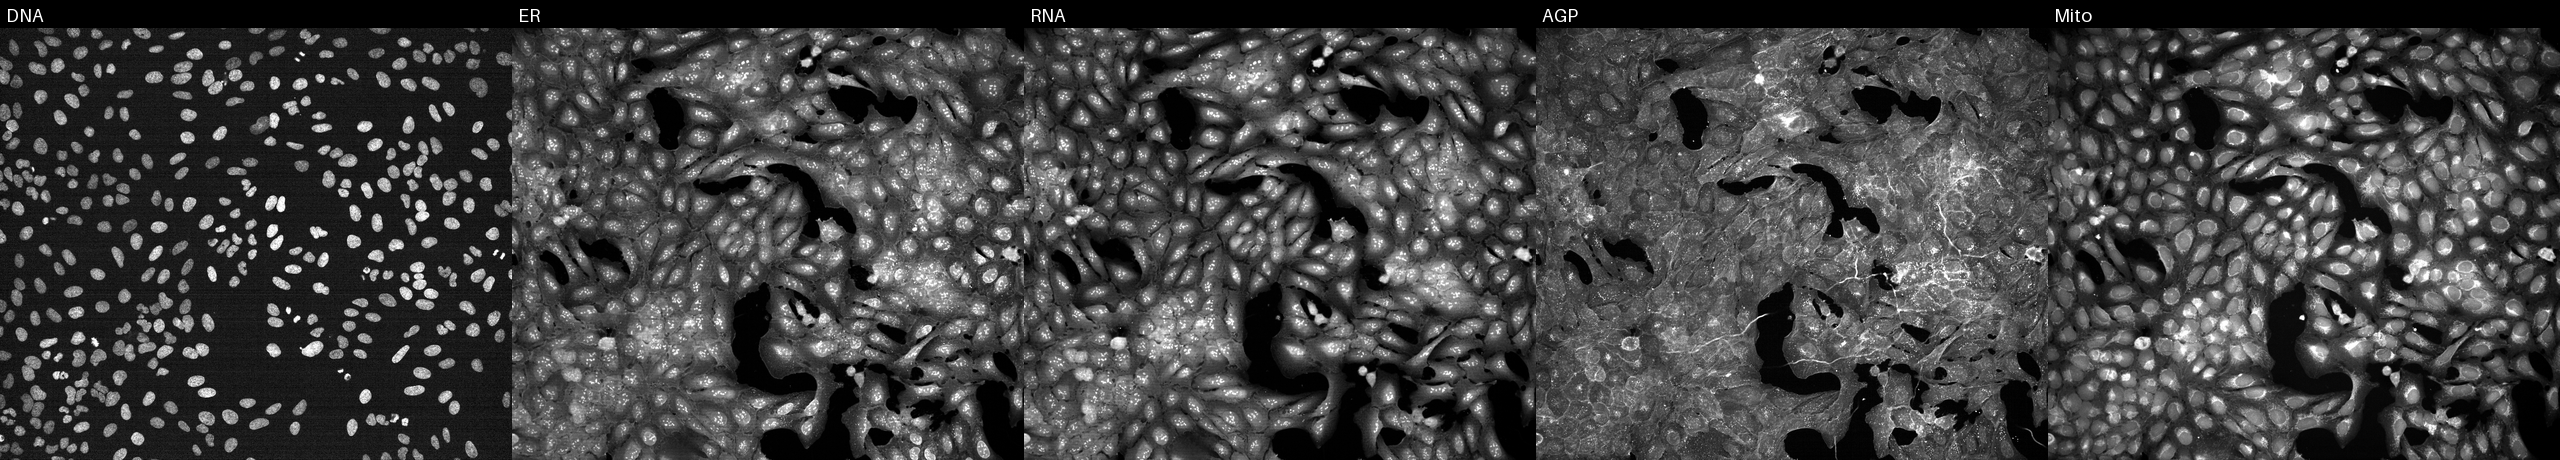
U2OS cells, Cell Painting assay, treated with DMSO vehicle only (negative control) (JUMP id JCP2022_033924). Panels show, left to right, Hoechst 33342, concanavalin A, SYTO 14, phalloidin and WGA, MitoTracker. Each panel is percentile-stretched 16-bit fluorescence.